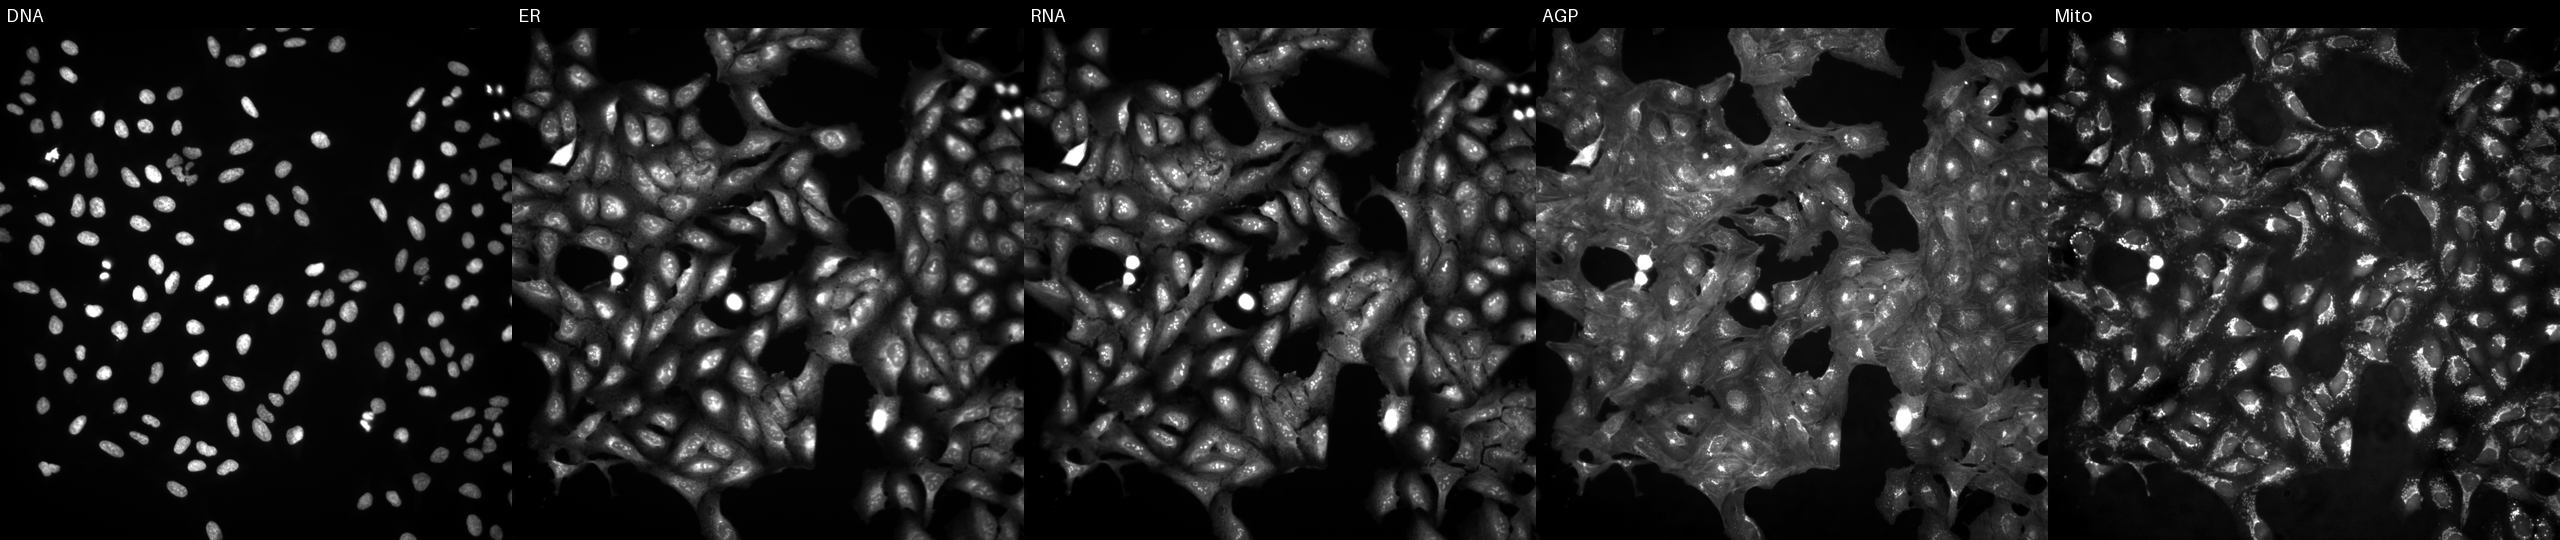
Five-channel Cell Painting image of U2OS cells in an empty control well (no perturbation). Channels (left→right): DNA, ER, RNA, AGP, and Mito.